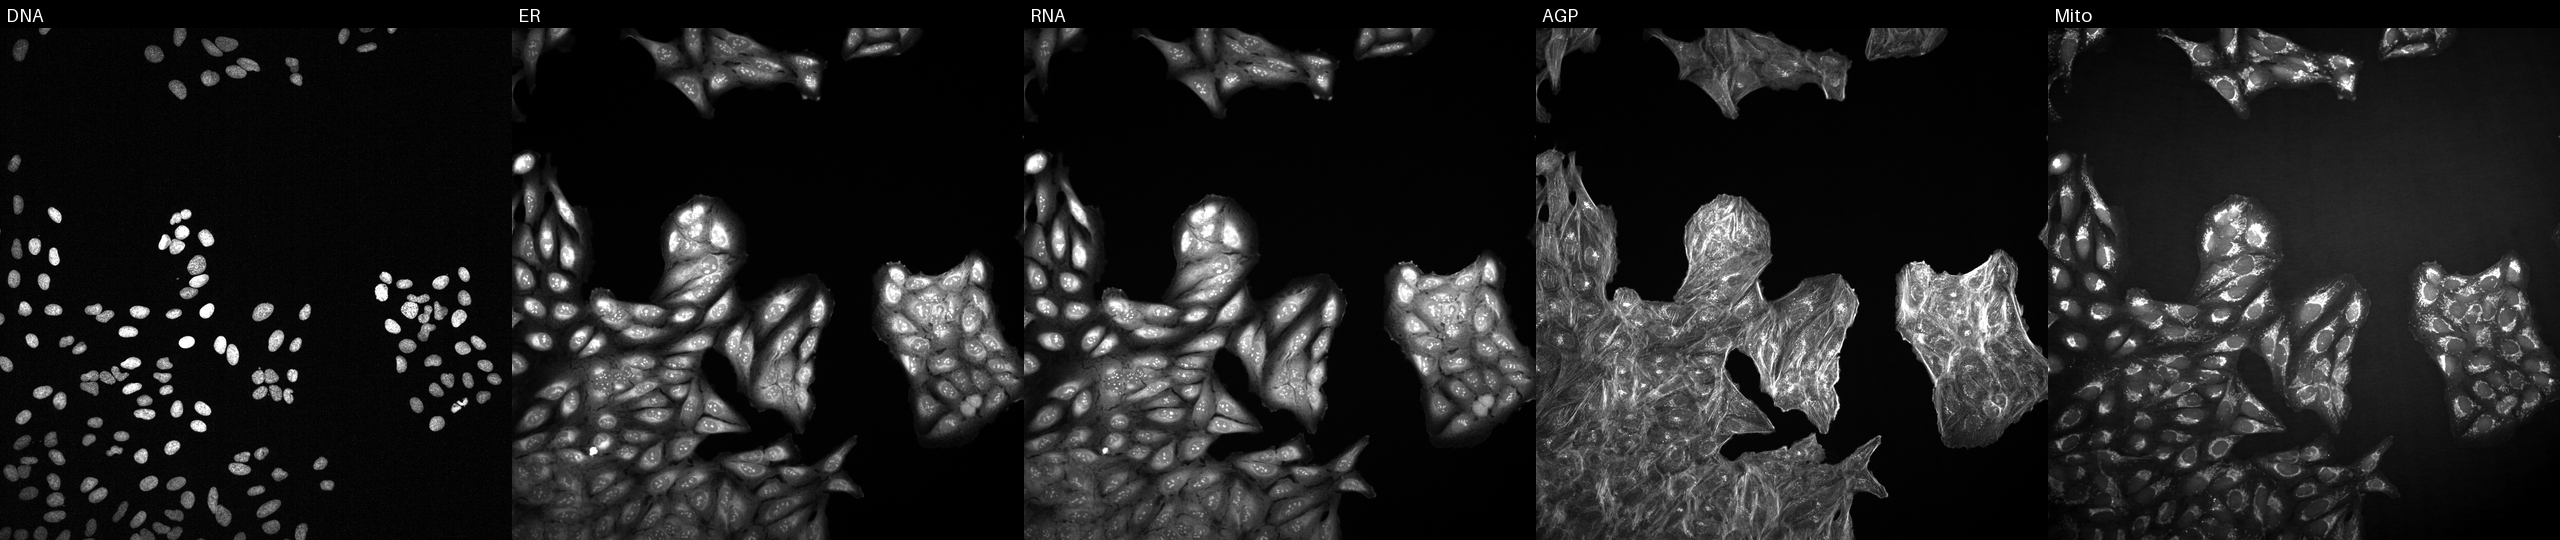
Panels show, left to right, Hoechst 33342, concanavalin A, SYTO 14, phalloidin and WGA, MitoTracker. U2OS osteosarcoma cells perturbed with a small-molecule compound (InChIKey LPEPZBJOKDYZAD-UHFFFAOYSA-N). Cell Painting assay, JUMP-CP dataset.